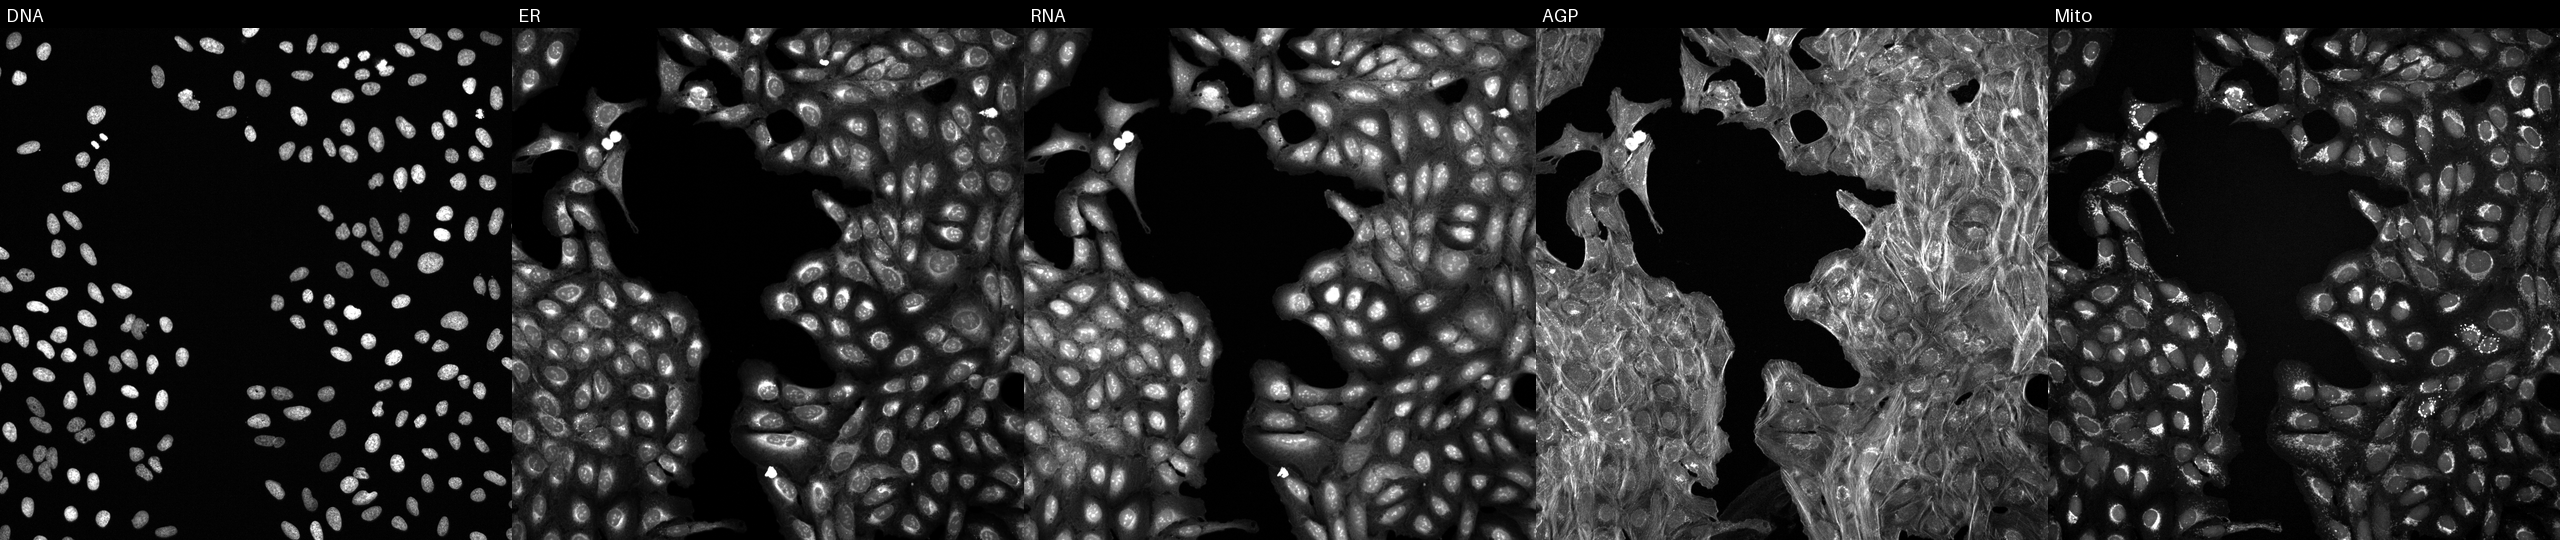
U2OS cells, Cell Painting assay, exposed to a small-molecule compound (InChIKey PIWKPBJCKXDKJR-UHFFFAOYSA-N) (JUMP id JCP2022_068901). Panels show, left to right, DNA (nuclei); ER (endoplasmic reticulum); RNA (nucleoli and cytoplasmic RNA); AGP (actin cytoskeleton, Golgi, and plasma membrane); Mito (mitochondria). Each panel is percentile-stretched 16-bit fluorescence.